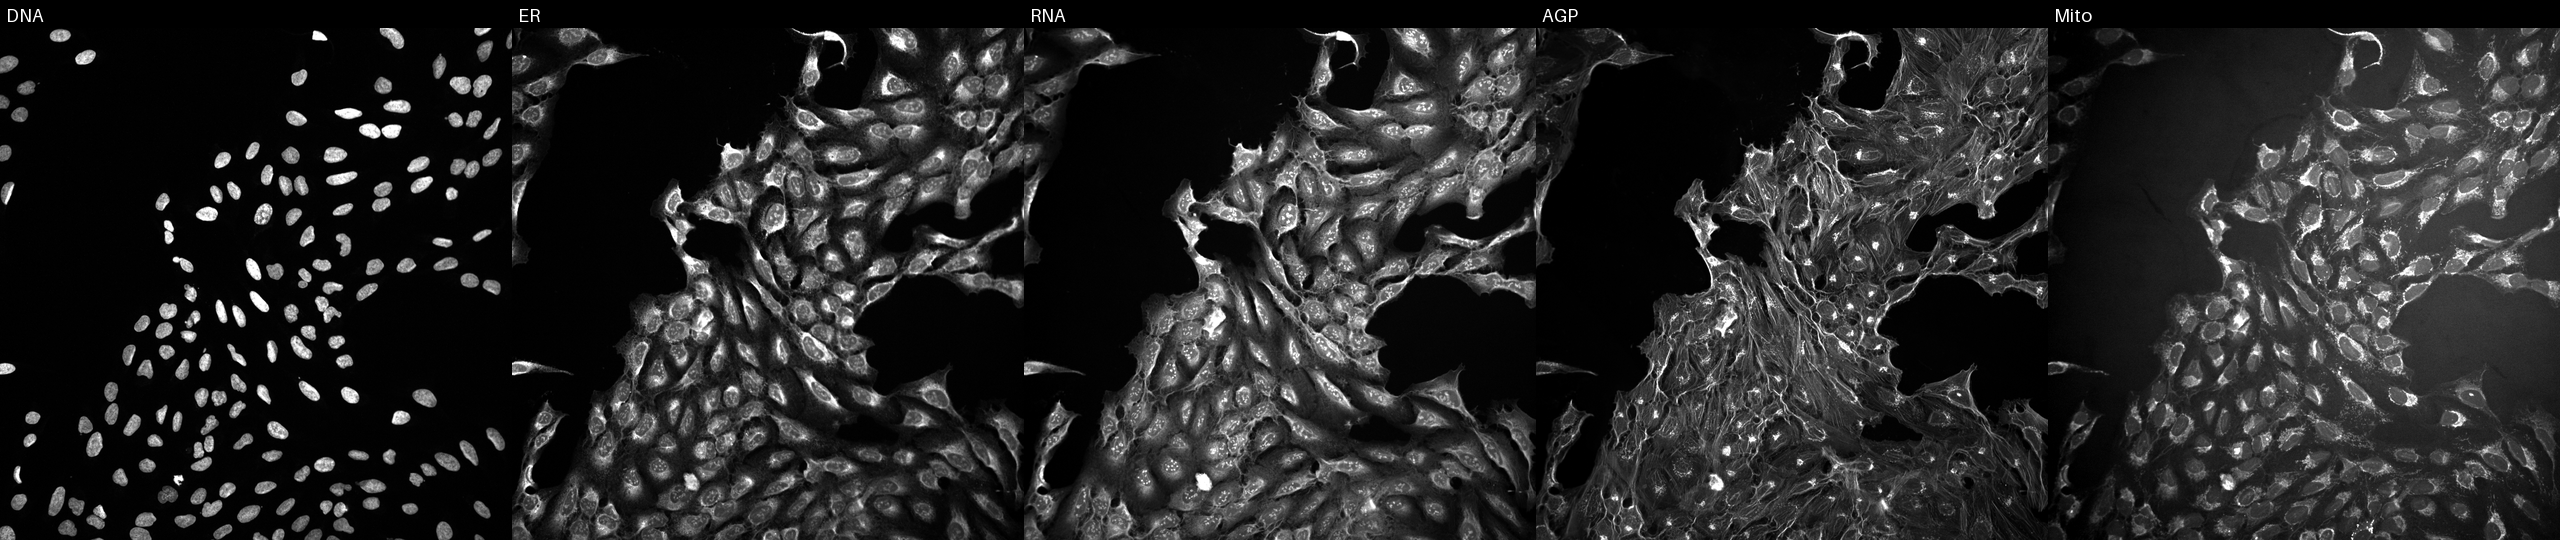
U2OS cells, Cell Painting assay, exposed to a small-molecule compound (InChIKey NLSYWUDRQAJDJT-UHFFFAOYSA-N). Panels show, left to right, DNA, ER, RNA, AGP, and Mito. Each panel is percentile-stretched 16-bit fluorescence.